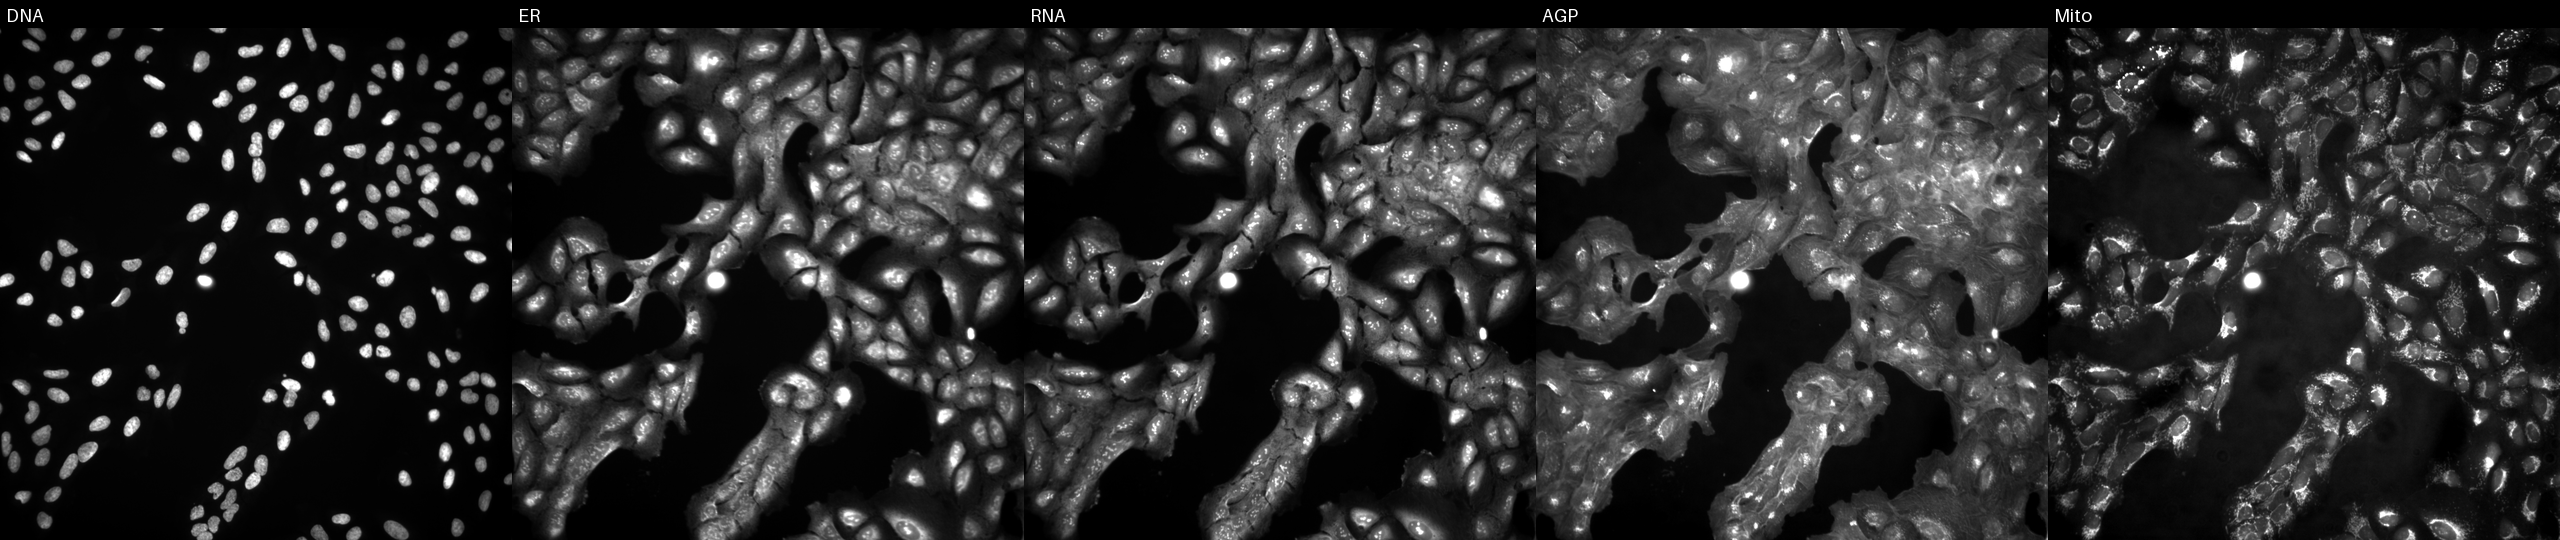
Channels (left→right): Hoechst 33342, concanavalin A, SYTO 14, phalloidin and WGA, MitoTracker. U2OS osteosarcoma cells in an empty control well (no perturbation) (JUMP id JCP2022_999999). Cell Painting assay, JUMP-CP dataset. Source 4, plate BR00123946, well H19.